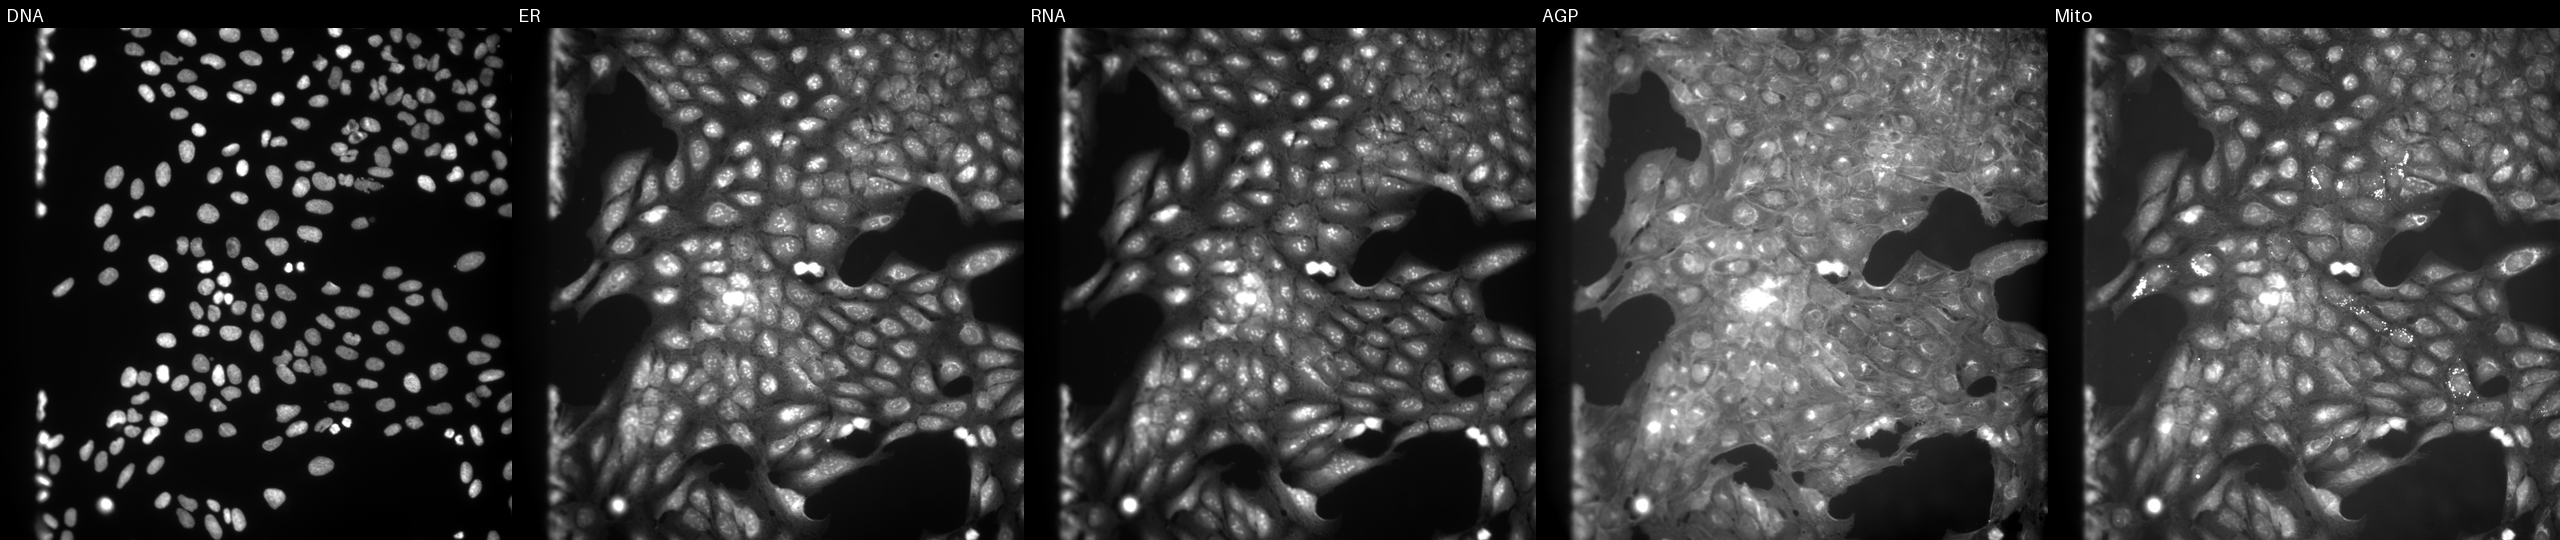
High-content fluorescence microscopy (Cell Painting). Cell line: U2OS. Perturbation: exposed to a small-molecule compound (InChIKey IYIMDFJZUXBRDN-UHFFFAOYSA-N) (JUMP id JCP2022_038140). The five panels, left to right, show DNA (nuclei); ER (endoplasmic reticulum); RNA (nucleoli and cytoplasmic RNA); AGP (actin cytoskeleton, Golgi, and plasma membrane); Mito (mitochondria).